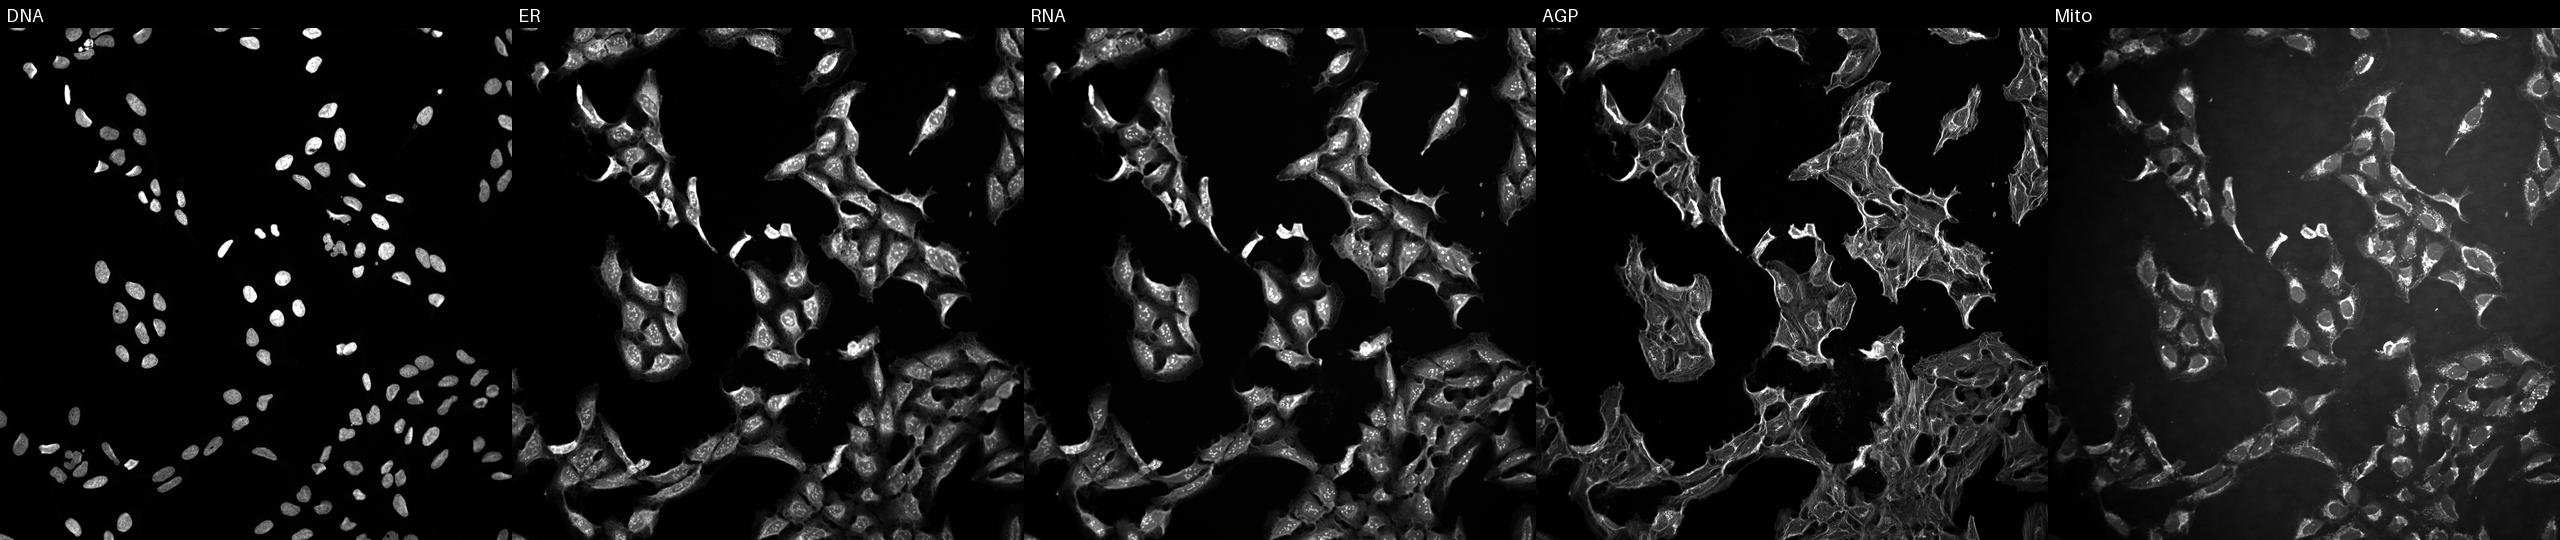
High-content fluorescence microscopy (Cell Painting). Cell line: U2OS. Perturbation: treated with a small-molecule compound (JUMP id JCP2022_067426). Channels (left→right): DNA (nuclei); ER (endoplasmic reticulum); RNA (nucleoli and cytoplasmic RNA); AGP (actin cytoskeleton, Golgi, and plasma membrane); Mito (mitochondria). Source 10, plate Dest210726-160150, well O22.